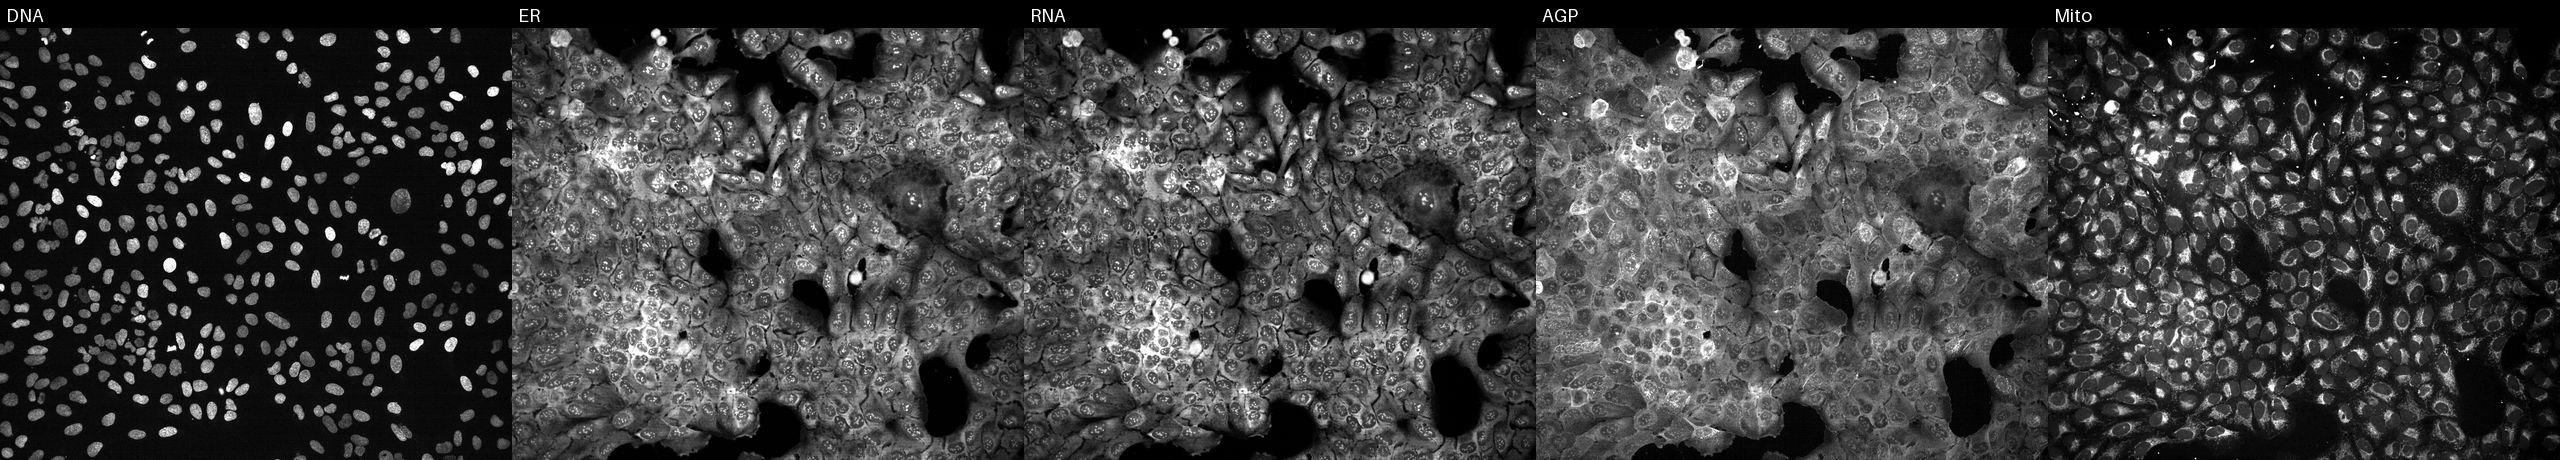
This image strip shows the five Cell Painting channels for a single field of U2OS cells following CRISPR knockout of ESM1. The five panels, left to right, show Hoechst 33342, concanavalin A, SYTO 14, phalloidin and WGA, MitoTracker. Source 13, plate CP-CC9-R3-01, well I12.